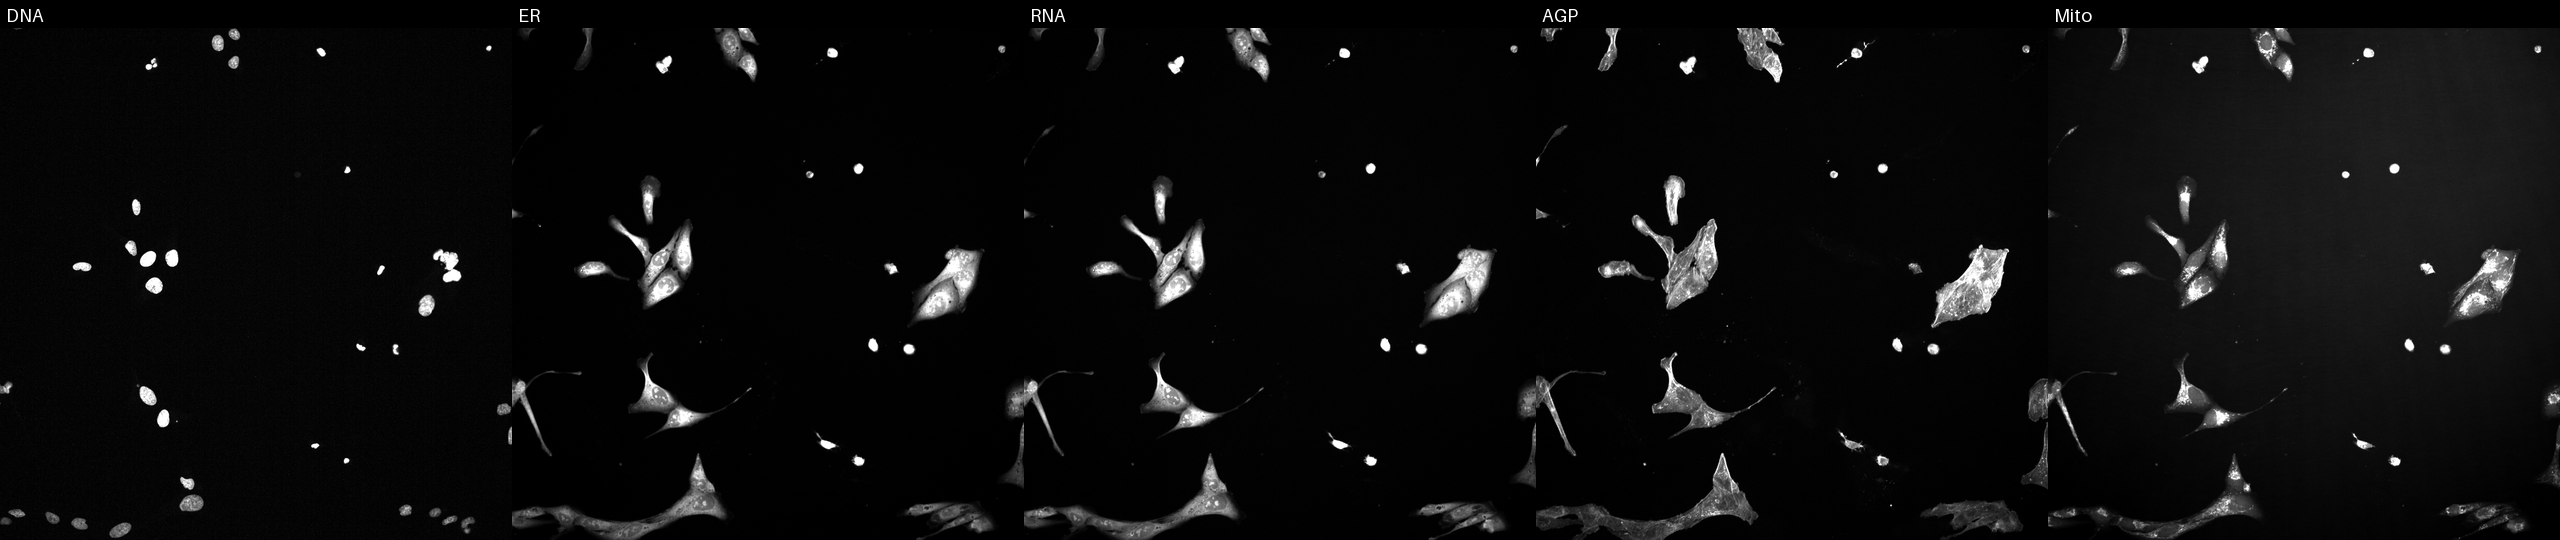
High-content fluorescence microscopy (Cell Painting). Cell line: U2OS. Perturbation: treated with a small-molecule compound (InChIKey VERWOWGGCGHDQE-UHFFFAOYSA-N). Panels show, left to right, Hoechst 33342, concanavalin A, SYTO 14, phalloidin and WGA, MitoTracker. Source 2, plate 1053597936, well J19.